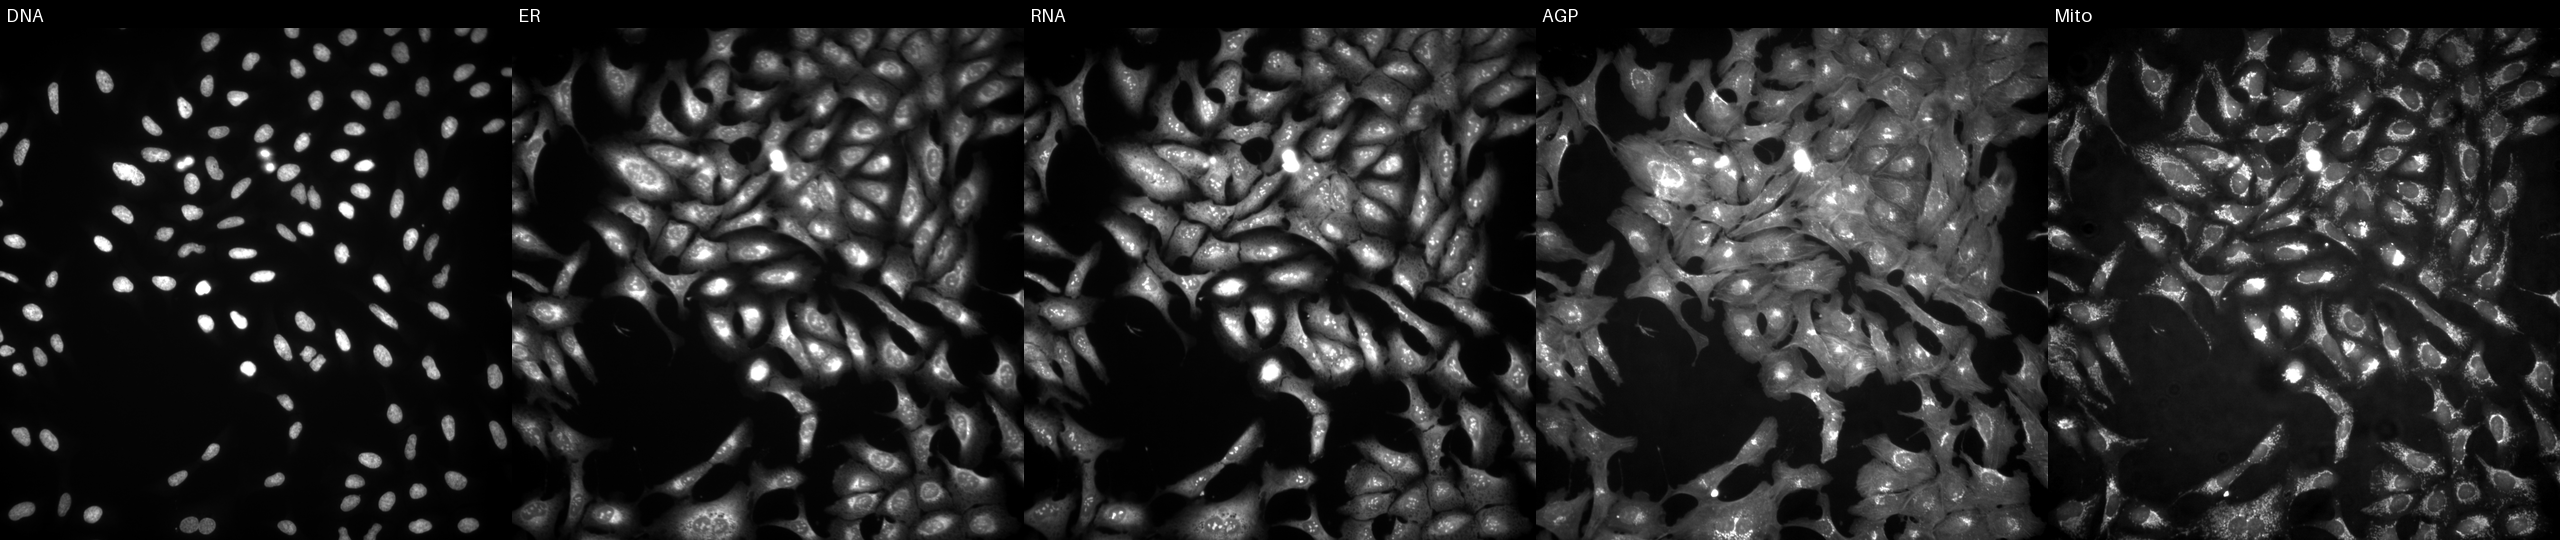
This image strip shows the five Cell Painting channels for a single field of U2OS cells transduced with an ORF construct for HMGA1 (JUMP id JCP2022_900709). Panels show, left to right, DNA (nuclei); ER (endoplasmic reticulum); RNA (nucleoli and cytoplasmic RNA); AGP (actin cytoskeleton, Golgi, and plasma membrane); Mito (mitochondria). Source 4, plate BR00123509, well B17.